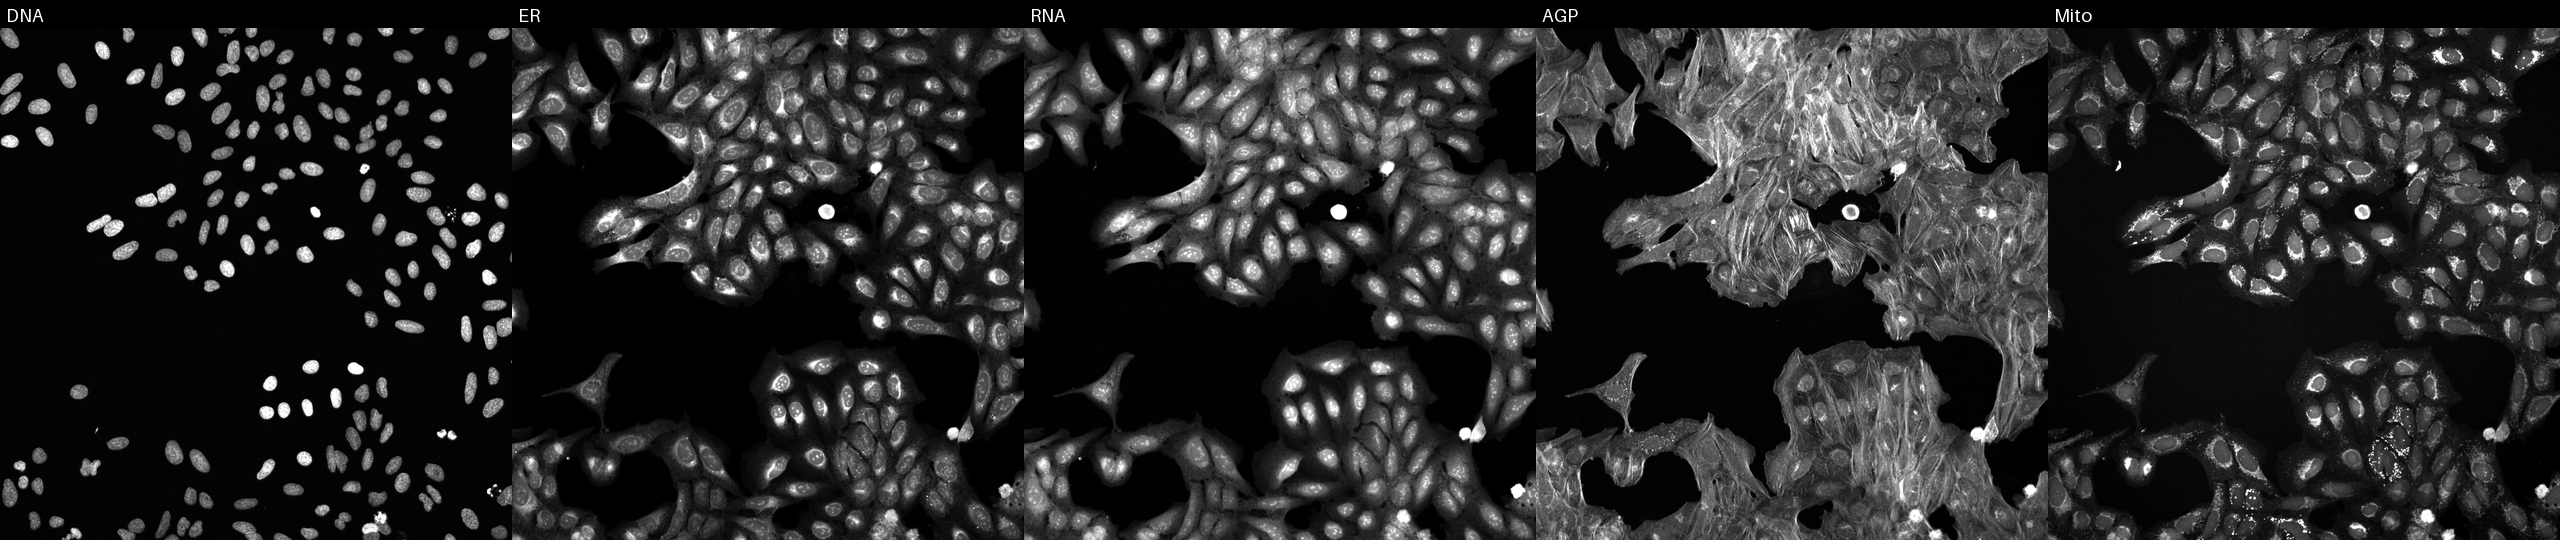
This image strip shows the five Cell Painting channels for a single field of U2OS cells treated with DMSO vehicle only (negative control) (JUMP id JCP2022_033924). From left to right: DNA (nuclei); ER (endoplasmic reticulum); RNA (nucleoli and cytoplasmic RNA); AGP (actin cytoskeleton, Golgi, and plasma membrane); Mito (mitochondria).